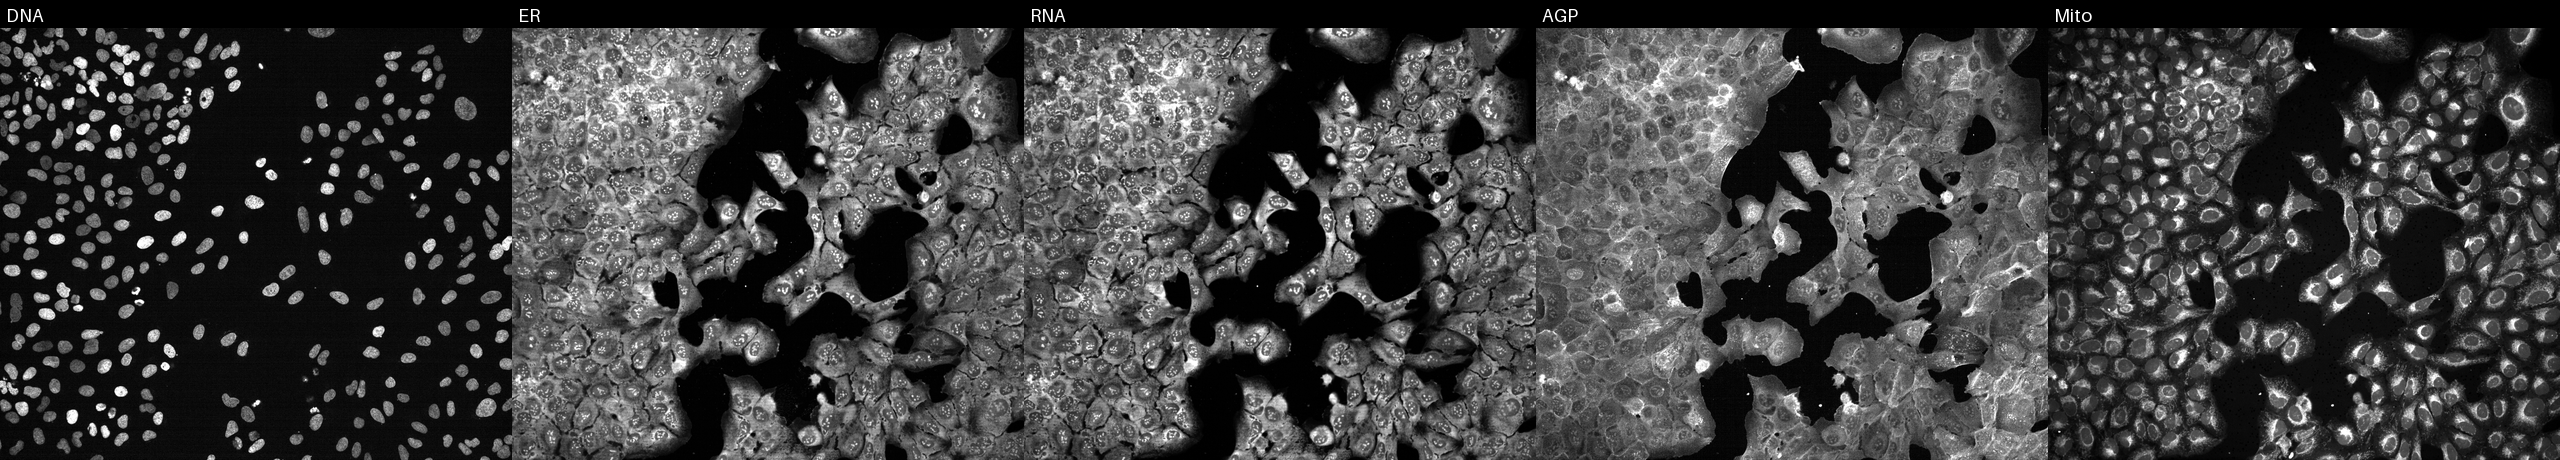
High-content fluorescence microscopy (Cell Painting). Cell line: U2OS. Perturbation: CRISPR-edited to disrupt DOLPP1 (JUMP id JCP2022_801887). Panels show, left to right, DNA, ER, RNA, AGP, and Mito. Source 13, plate CP-CC9-R2-02, well B11.